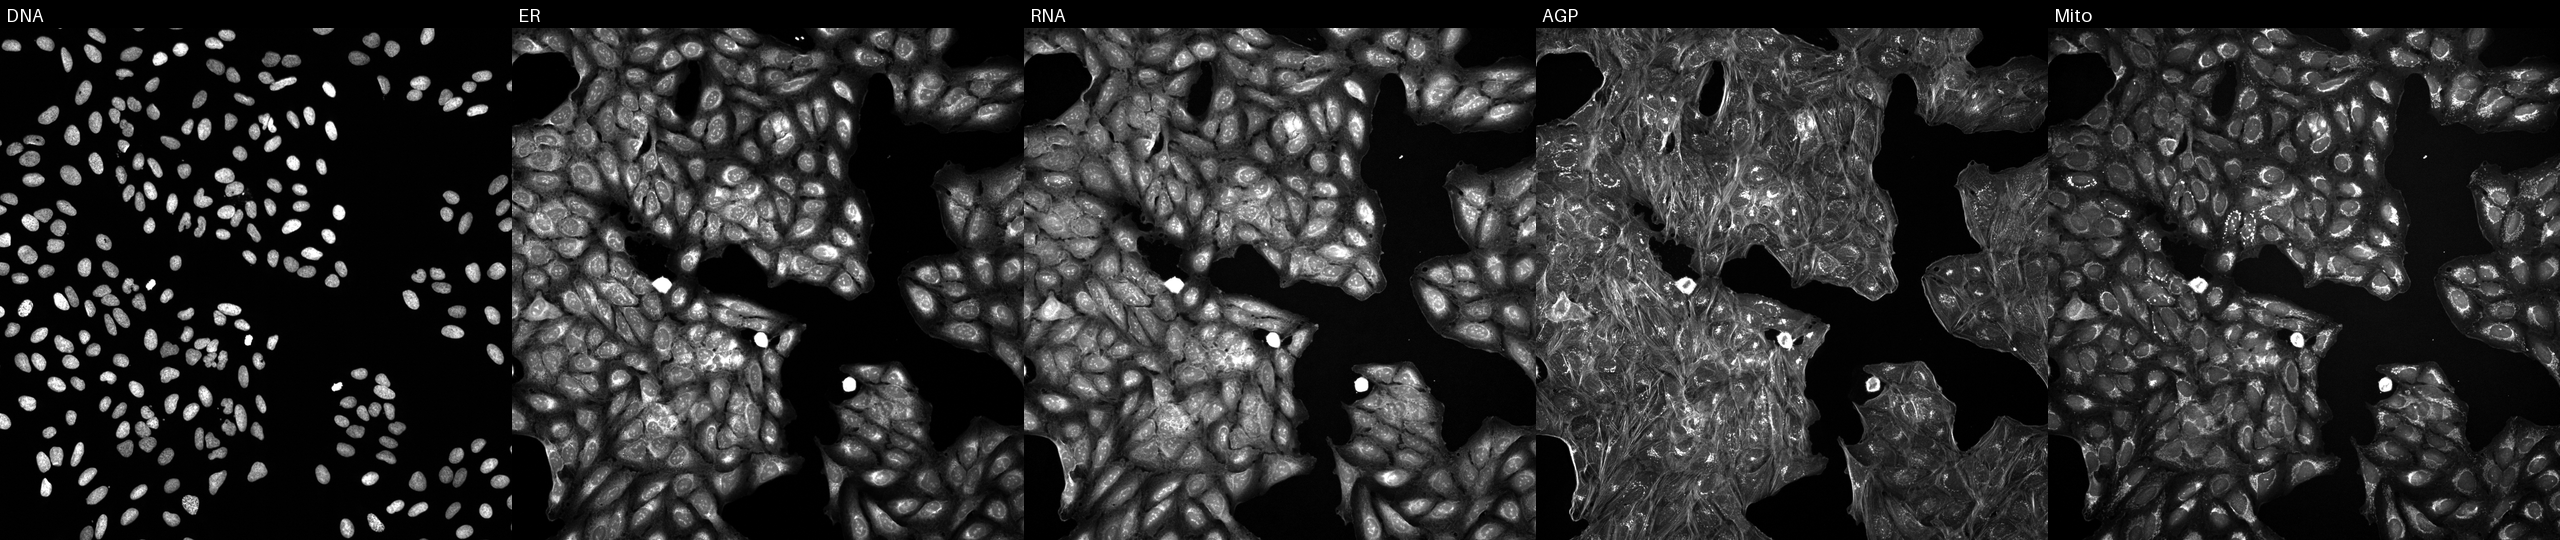
High-content fluorescence microscopy (Cell Painting). Cell line: U2OS. Perturbation: treated with a small-molecule compound. Panels show, left to right, Hoechst 33342, concanavalin A, SYTO 14, phalloidin and WGA, MitoTracker.